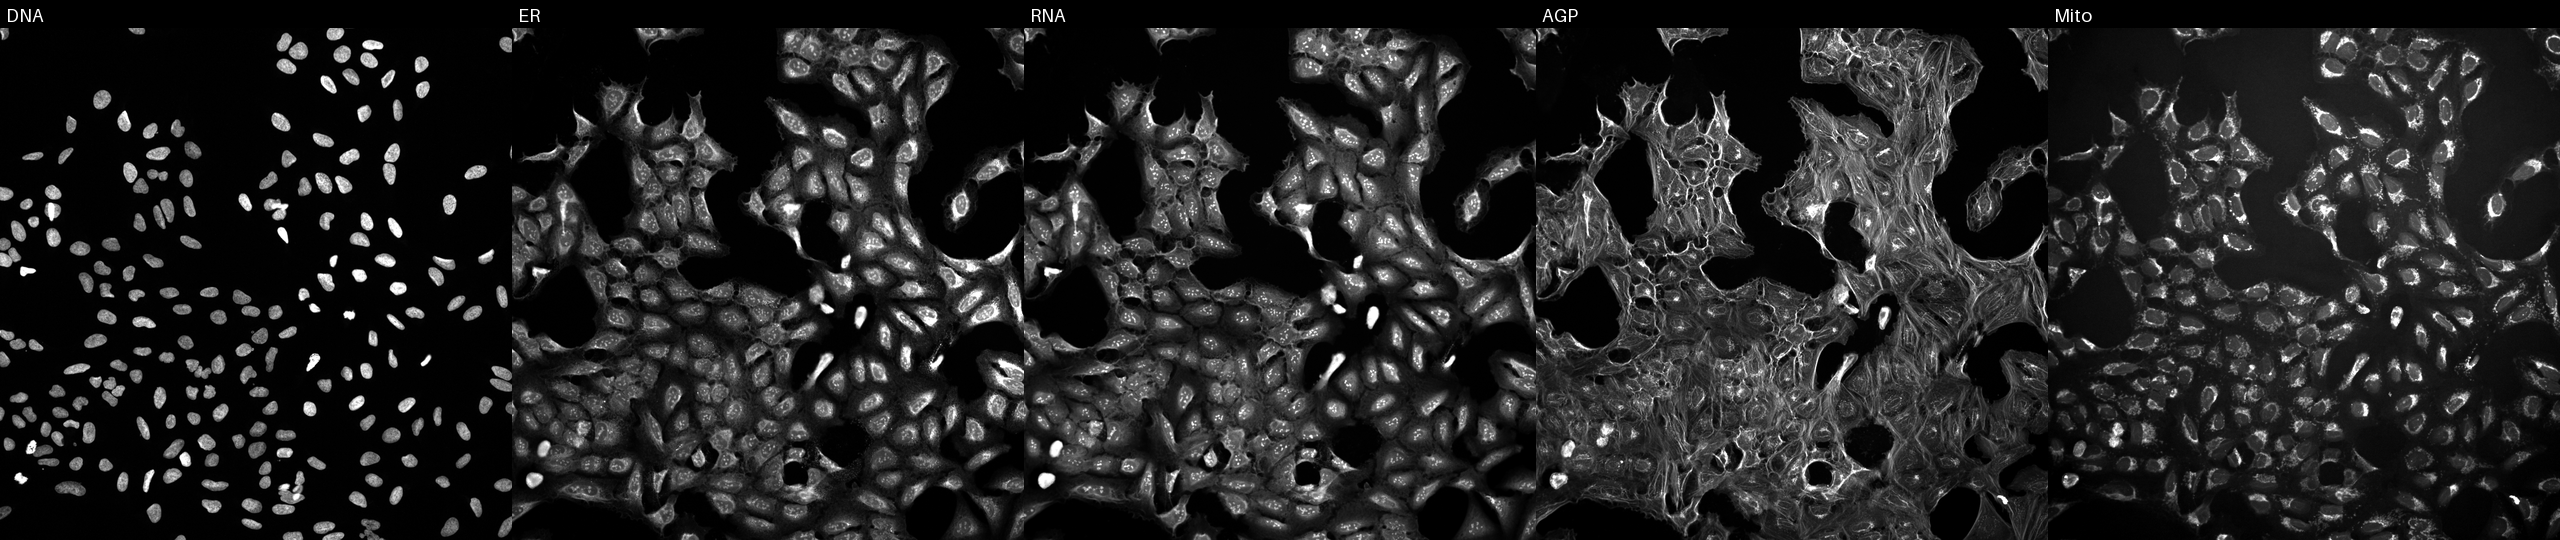
Channels (left→right): Hoechst 33342, concanavalin A, SYTO 14, phalloidin and WGA, MitoTracker. U2OS osteosarcoma cells treated with DMSO vehicle only (negative control). Cell Painting assay, JUMP-CP dataset. Source 10, plate Dest210727-153003, well J04.